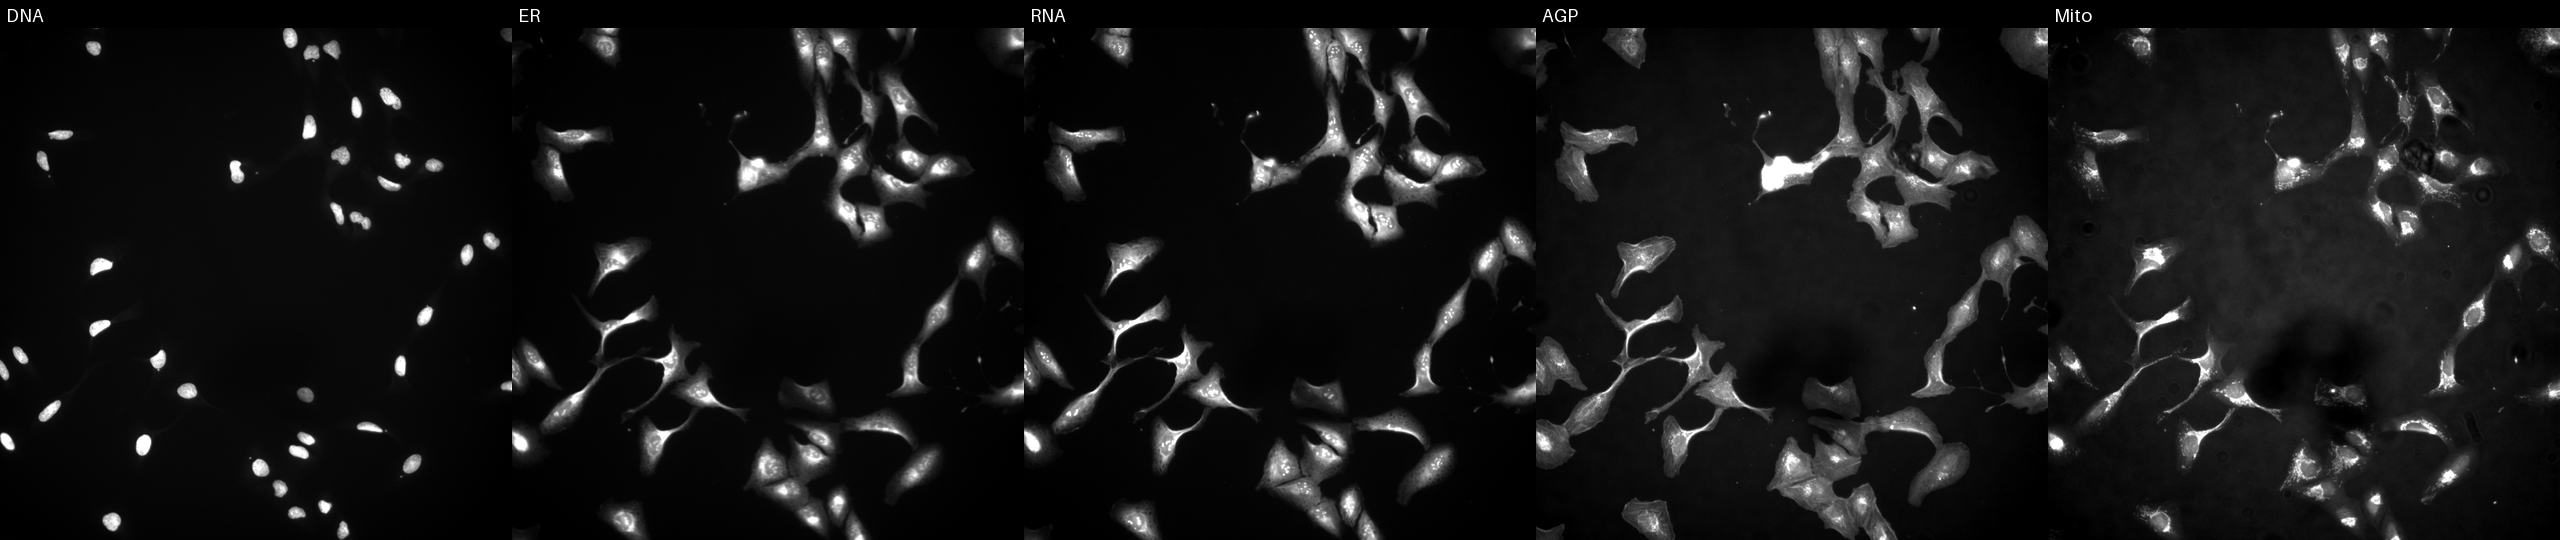
This image strip shows the five Cell Painting channels for a single field of U2OS cells overexpressing RBM15B via ORF transduction (JUMP id JCP2022_911104). Channels (left→right): DNA, ER, RNA, AGP, and Mito.